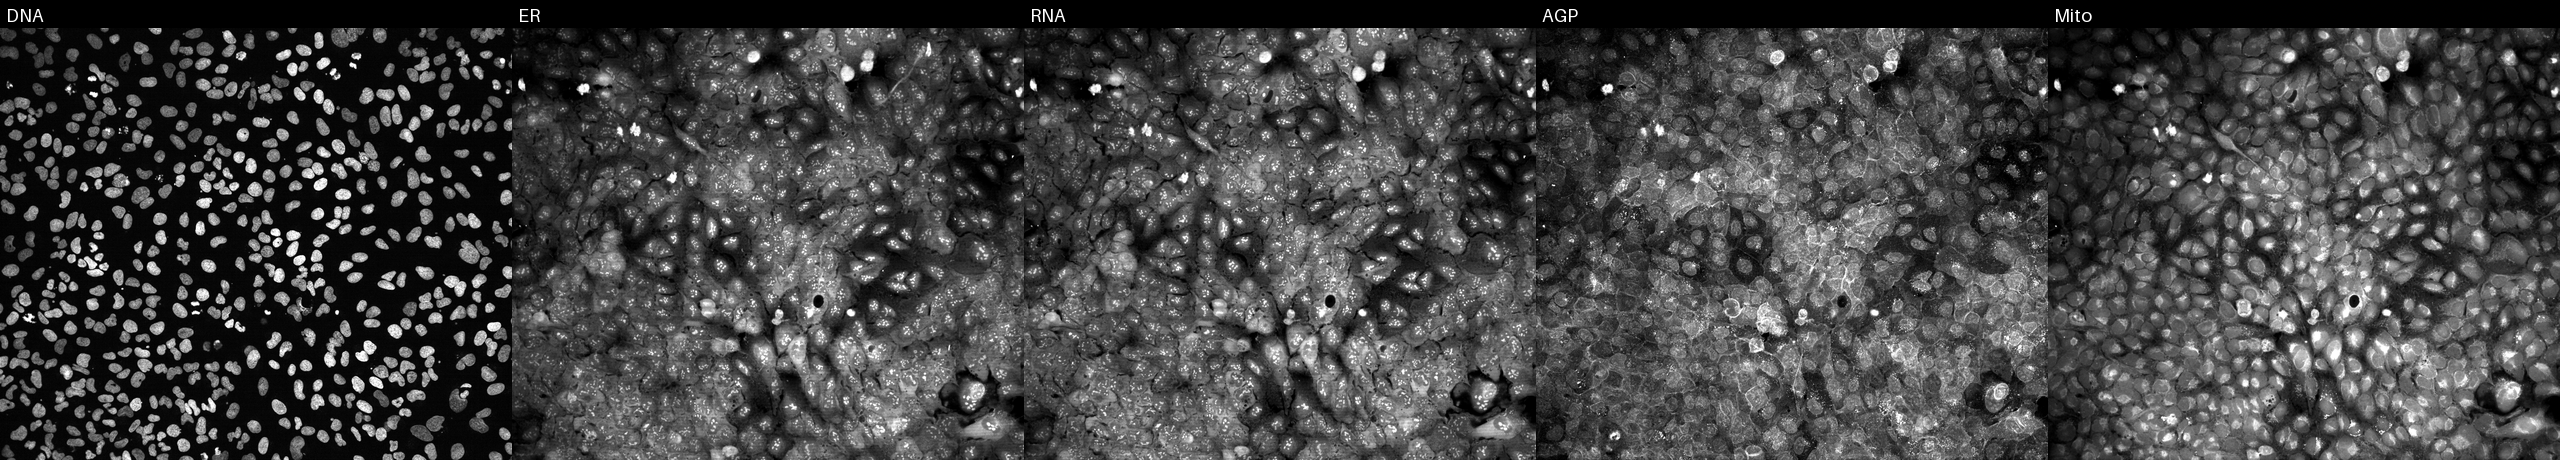
High-content fluorescence microscopy (Cell Painting). Cell line: U2OS. Perturbation: CRISPR-edited to disrupt TM7SF2. From left to right: DNA (nuclei); ER (endoplasmic reticulum); RNA (nucleoli and cytoplasmic RNA); AGP (actin cytoskeleton, Golgi, and plasma membrane); Mito (mitochondria). Source 13, plate CP-CC9-R1-02, well B09.